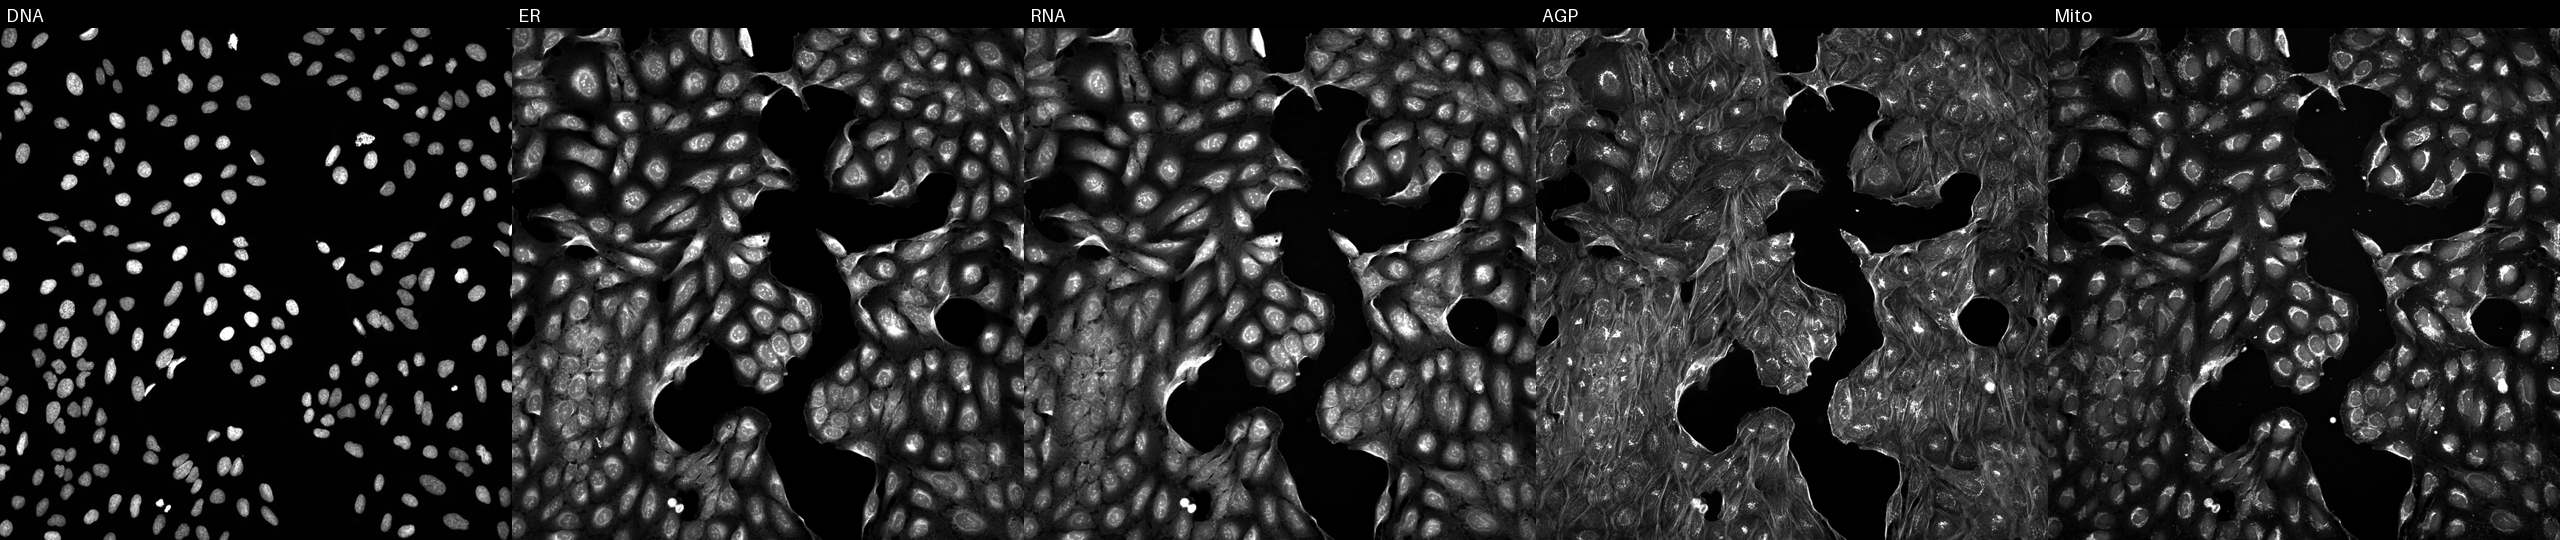
High-content fluorescence microscopy (Cell Painting). Cell line: U2OS. Perturbation: perturbed with a small-molecule compound (InChIKey FMYGNANMYYHBSU-UHFFFAOYSA-N) [SMILES: Cc1cc(C(=O)Cn2cc(C#N)ccc2=O)c(C)n1Cc1ccccc1]. Panels show, left to right, Hoechst 33342, concanavalin A, SYTO 14, phalloidin and WGA, MitoTracker.